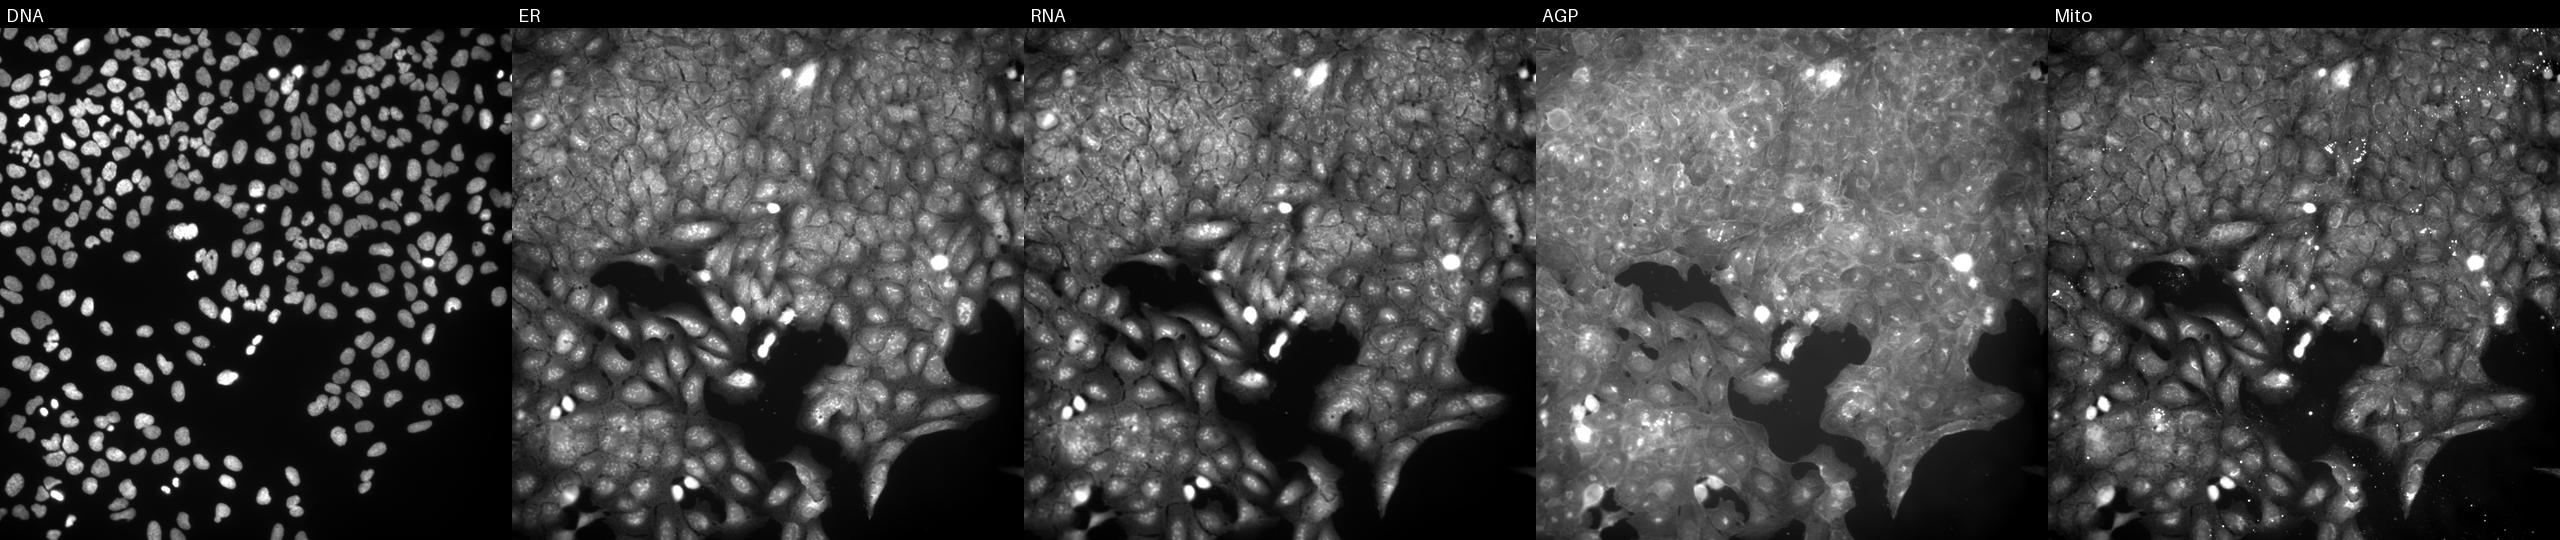
This image strip shows the five Cell Painting channels for a single field of U2OS cells perturbed with a small-molecule compound (InChIKey DRBLFYFYWKRWMI-UHFFFAOYSA-N) [SMILES: O=C(CC(O)(c1ccccc1)C(F)(F)F)c1cccs1] (JUMP id JCP2022_017686). The five panels, left to right, show DNA (nuclei); ER (endoplasmic reticulum); RNA (nucleoli and cytoplasmic RNA); AGP (actin cytoskeleton, Golgi, and plasma membrane); Mito (mitochondria). Source 9, plate GR00003381, well P27.